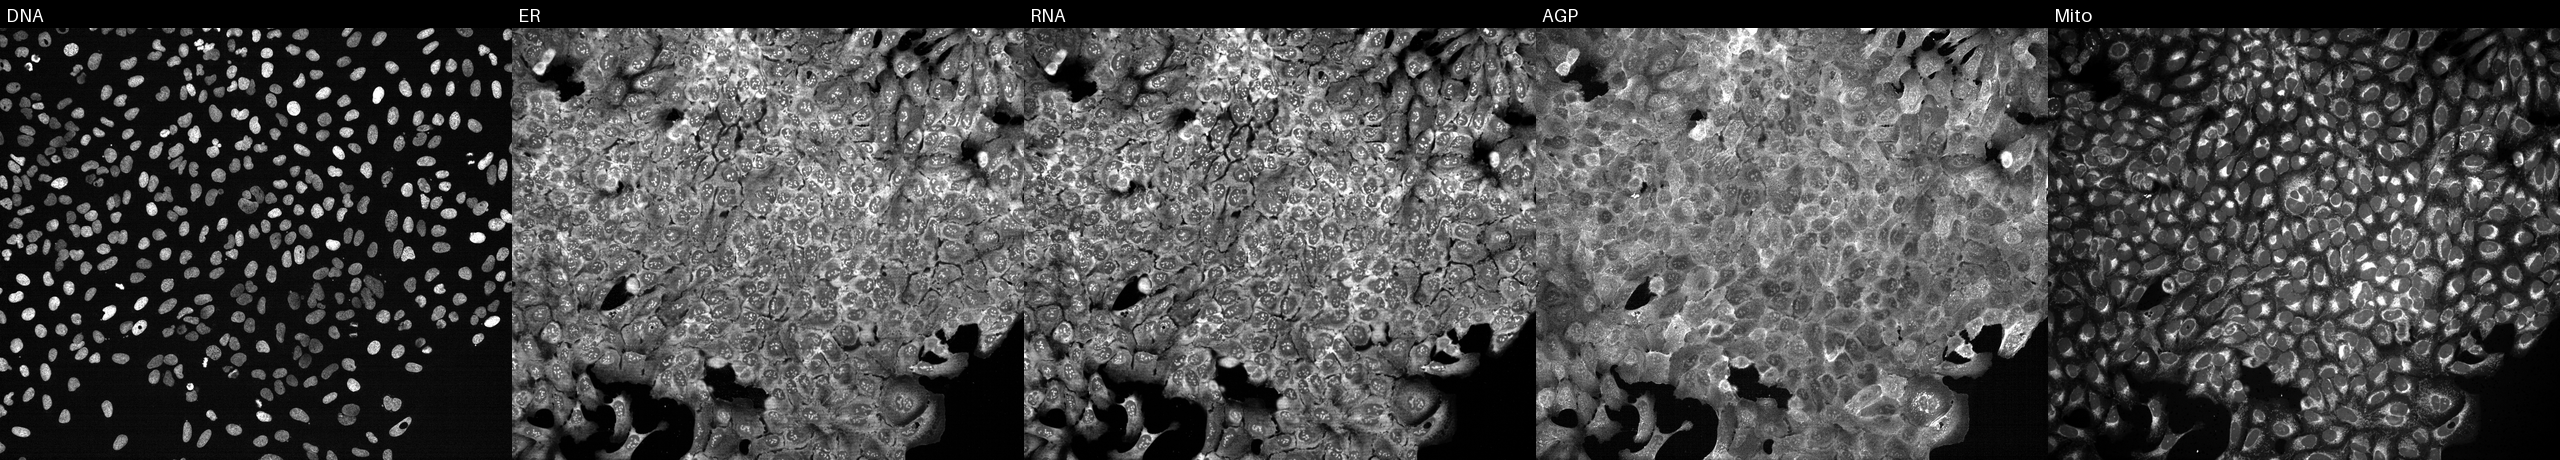
Channels (left→right): DNA, ER, RNA, AGP, and Mito. U2OS osteosarcoma cells with KIF5C knocked out by CRISPR (JUMP id JCP2022_803687). Cell Painting assay, JUMP-CP dataset. Source 13, plate CP-CC9-R2-02, well G09.